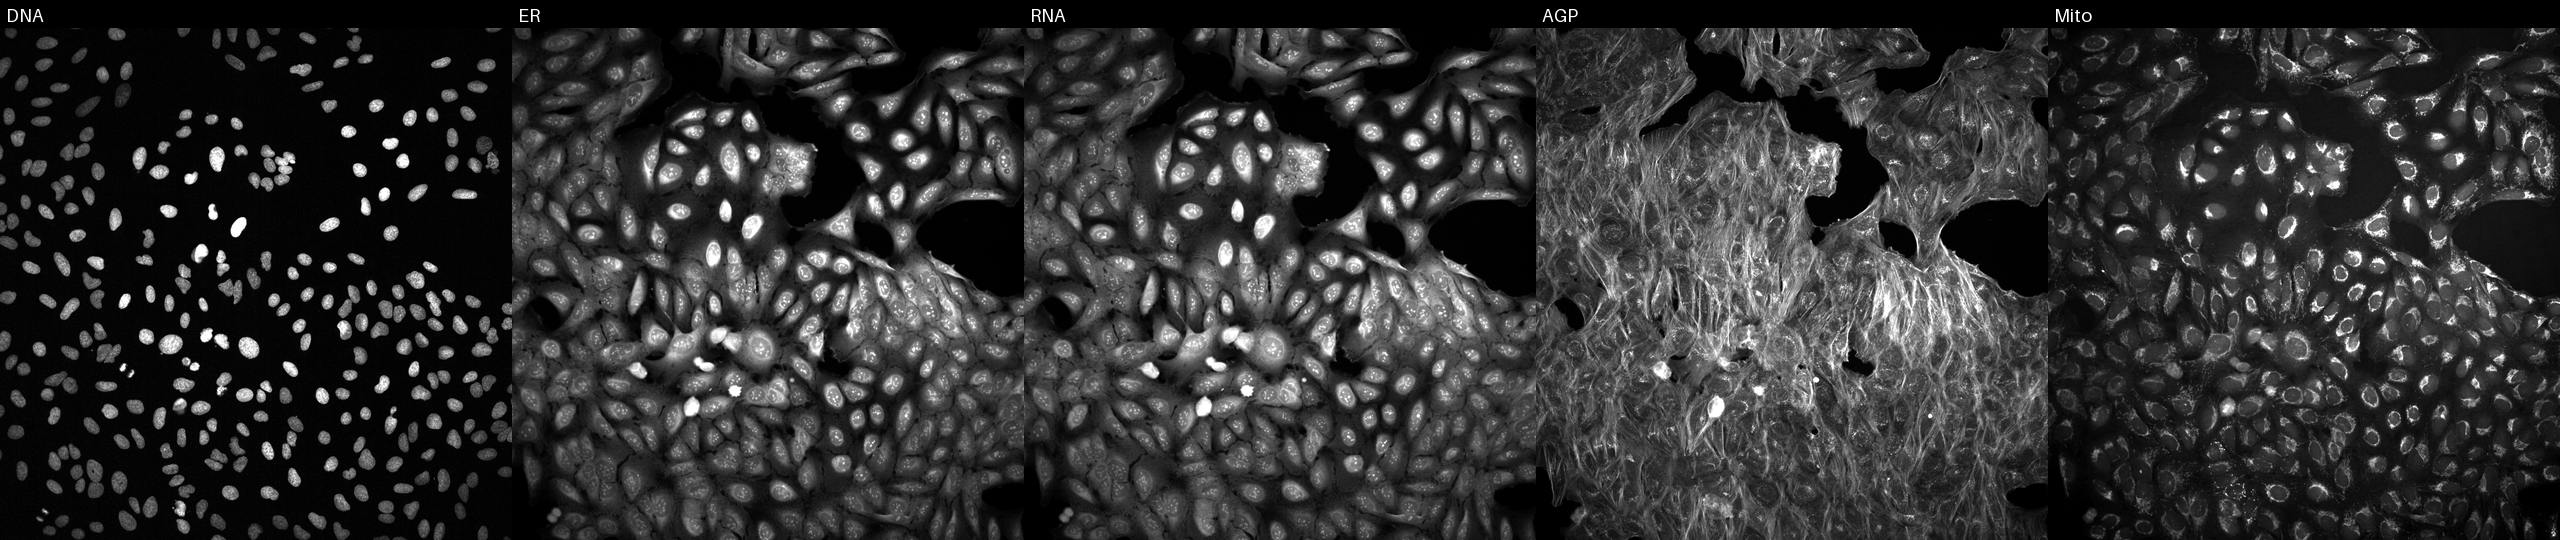
High-content fluorescence microscopy (Cell Painting). Cell line: U2OS. Perturbation: treated with a small-molecule compound (InChIKey RFMISISUTGKBMZ-UHFFFAOYSA-N) (JUMP id JCP2022_078039). From left to right: DNA (nuclei); ER (endoplasmic reticulum); RNA (nucleoli and cytoplasmic RNA); AGP (actin cytoskeleton, Golgi, and plasma membrane); Mito (mitochondria).